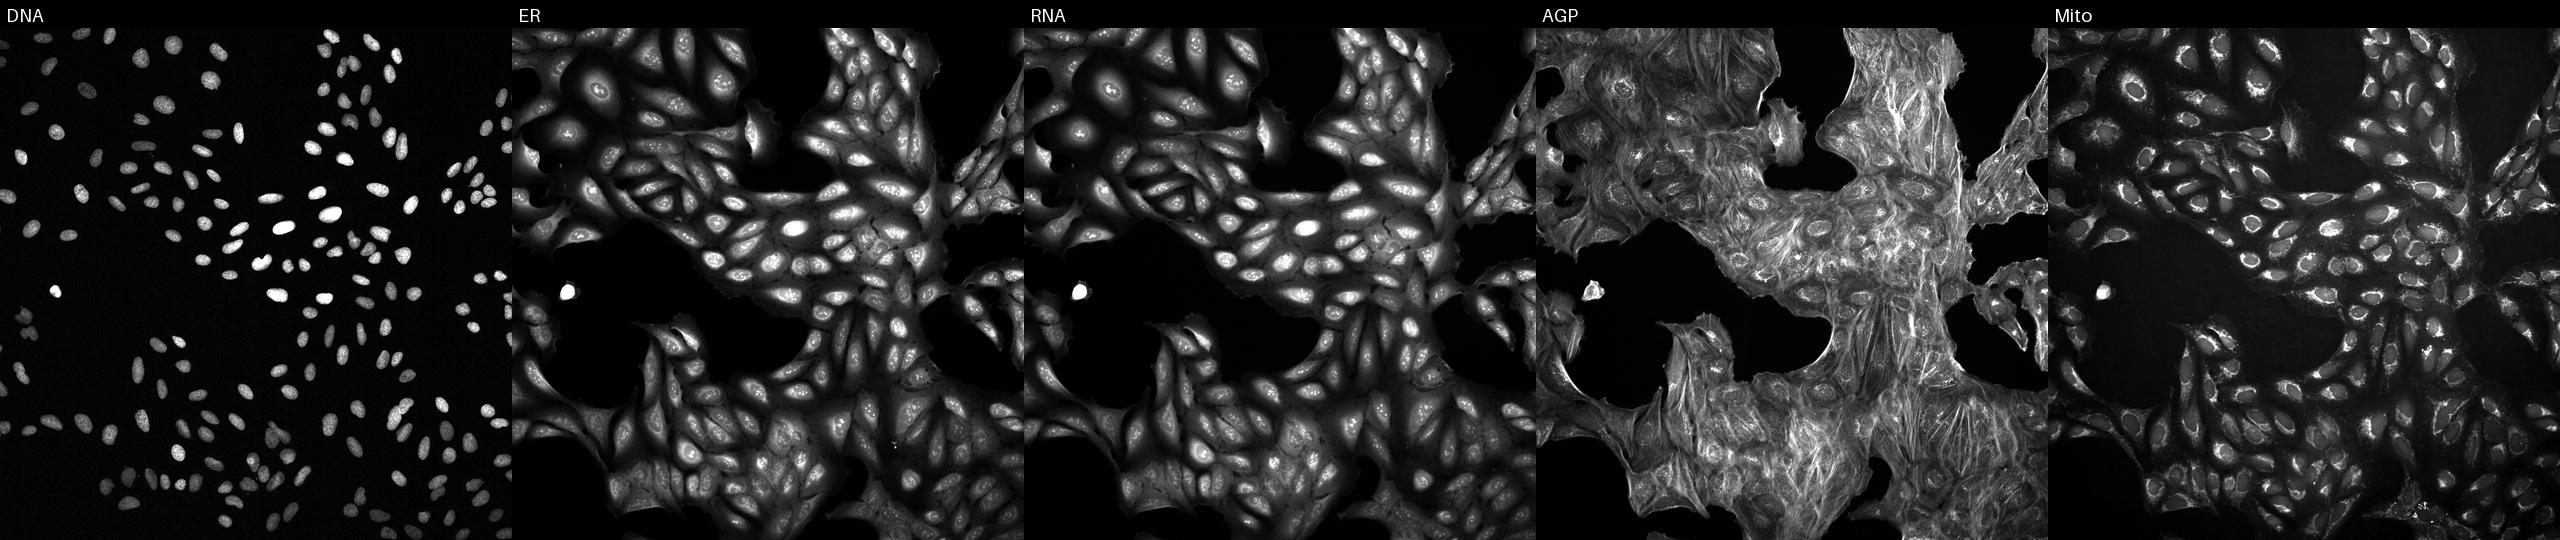
This image strip shows the five Cell Painting channels for a single field of U2OS cells exposed to a small-molecule compound (InChIKey SUHBDGTUZNHVEB-UHFFFAOYSA-N) (JUMP id JCP2022_085677). The five panels, left to right, show DNA (nuclei); ER (endoplasmic reticulum); RNA (nucleoli and cytoplasmic RNA); AGP (actin cytoskeleton, Golgi, and plasma membrane); Mito (mitochondria).